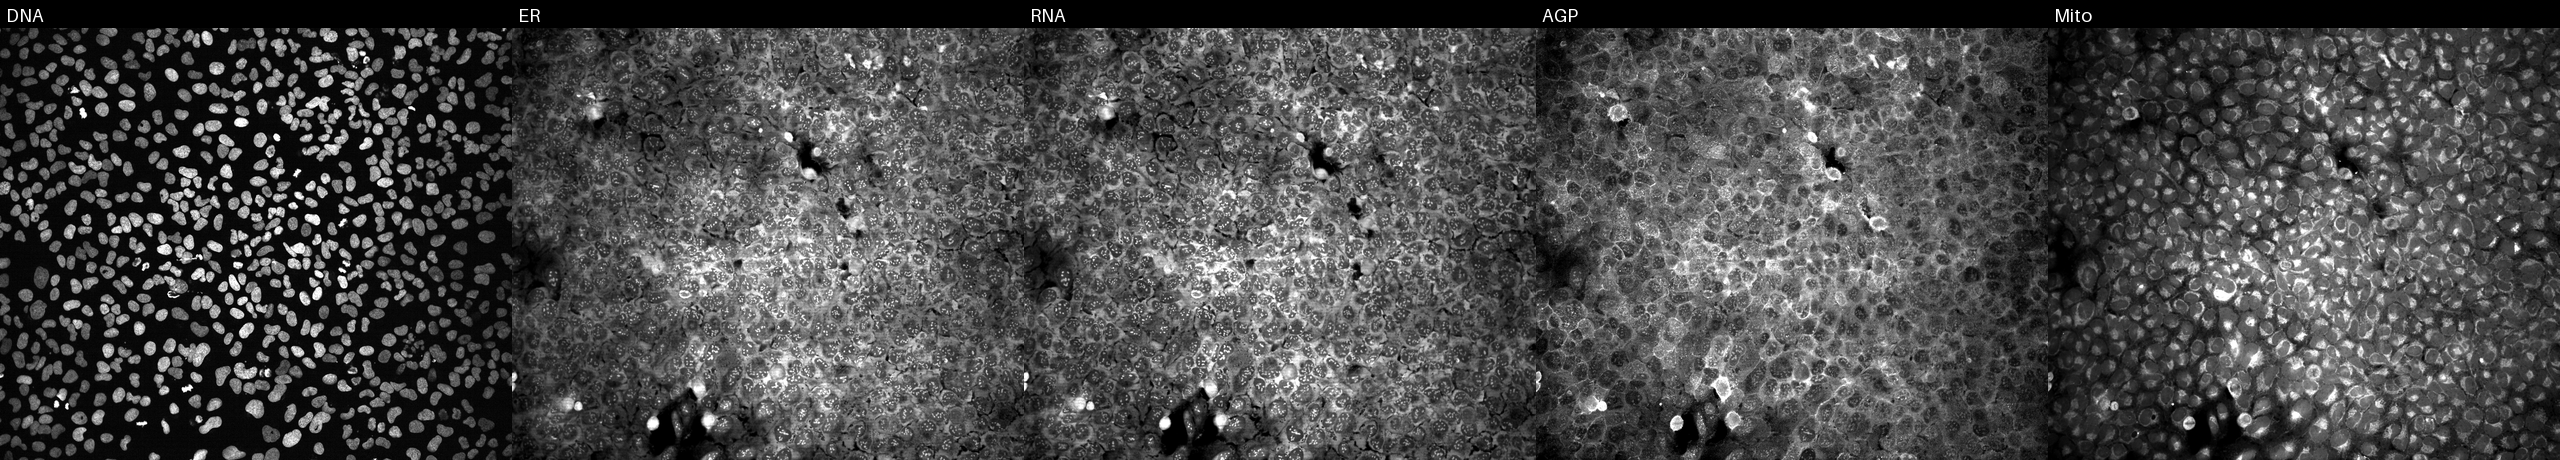
Five-channel Cell Painting image of U2OS cells exposed to DMSO alone as a negative control (JUMP id JCP2022_033924). The five panels, left to right, show DNA, ER, RNA, AGP, and Mito.